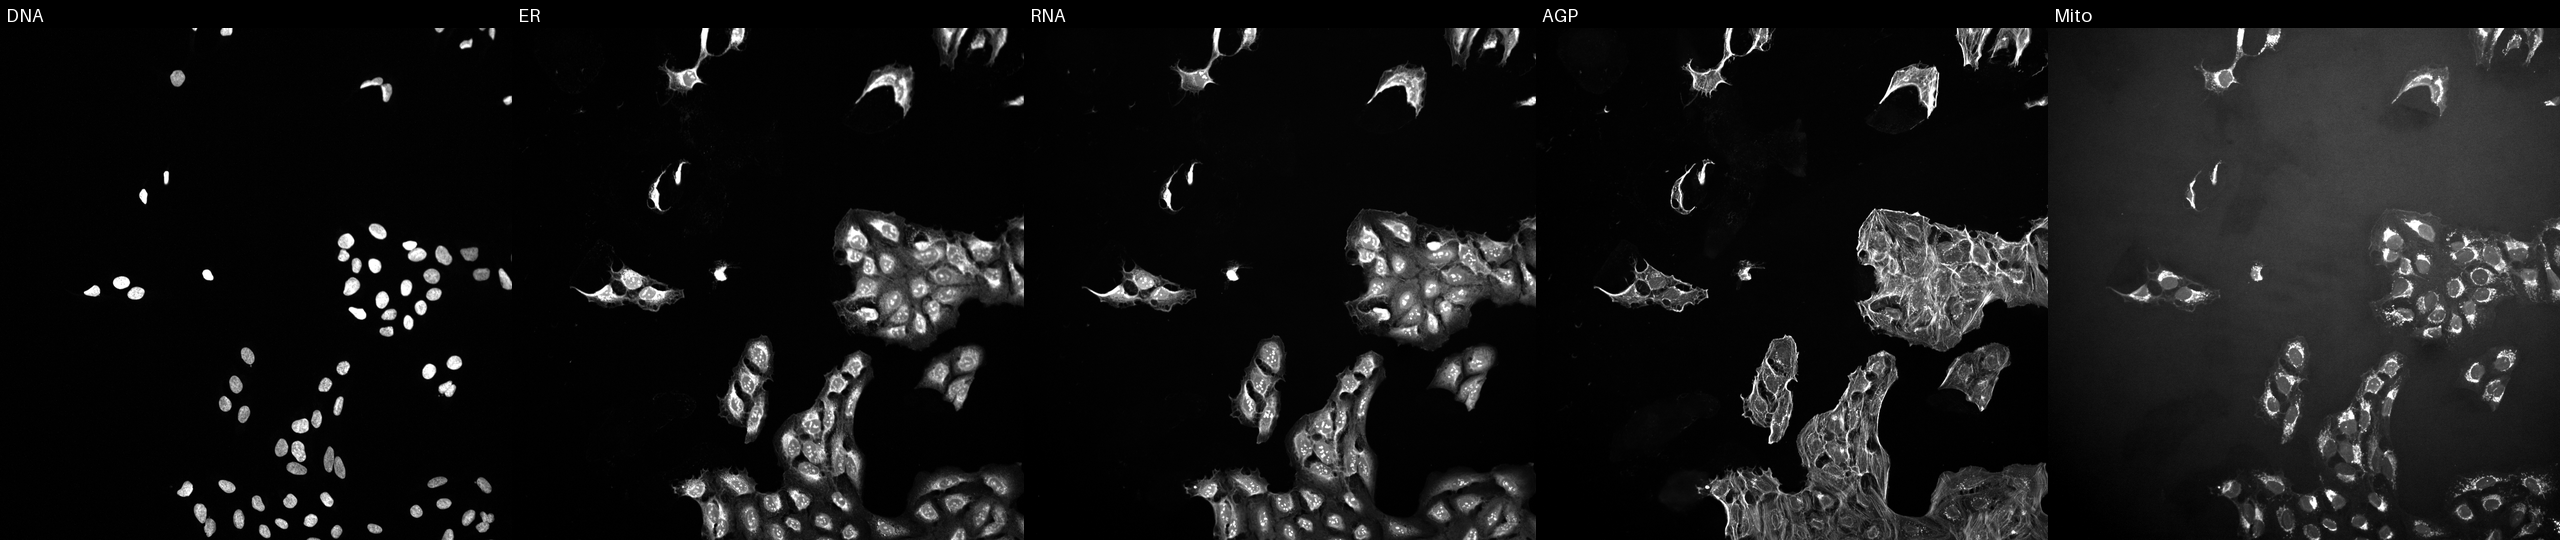
High-content fluorescence microscopy (Cell Painting). Cell line: U2OS. Perturbation: perturbed with a small-molecule compound (InChIKey DXZRBHUCOHBAHP-UHFFFAOYSA-N) [SMILES: CCOC(=O)c1c(C(C#N)C=N)c2ccc(Cl)c(Cl)c2n1C]. The five panels, left to right, show Hoechst 33342, concanavalin A, SYTO 14, phalloidin and WGA, MitoTracker.